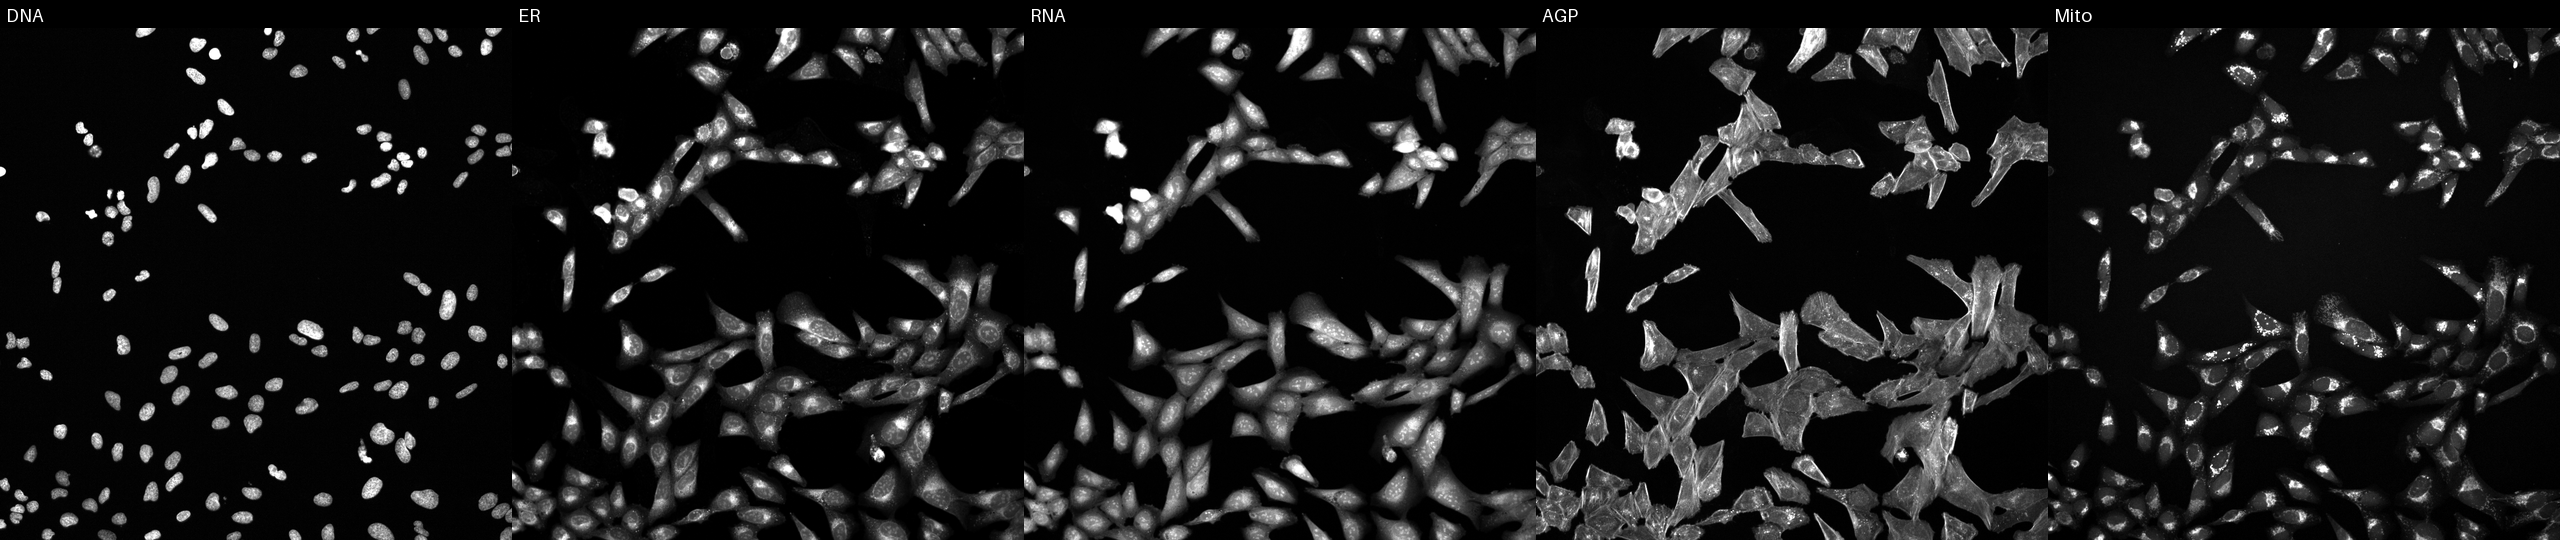
Five-channel Cell Painting image of U2OS cells exposed to a small-molecule compound (InChIKey JVCWPUFNLFSKFS-UHFFFAOYSA-N). From left to right: DNA, ER, RNA, AGP, and Mito. Source 6, plate 110000293081, well C10.